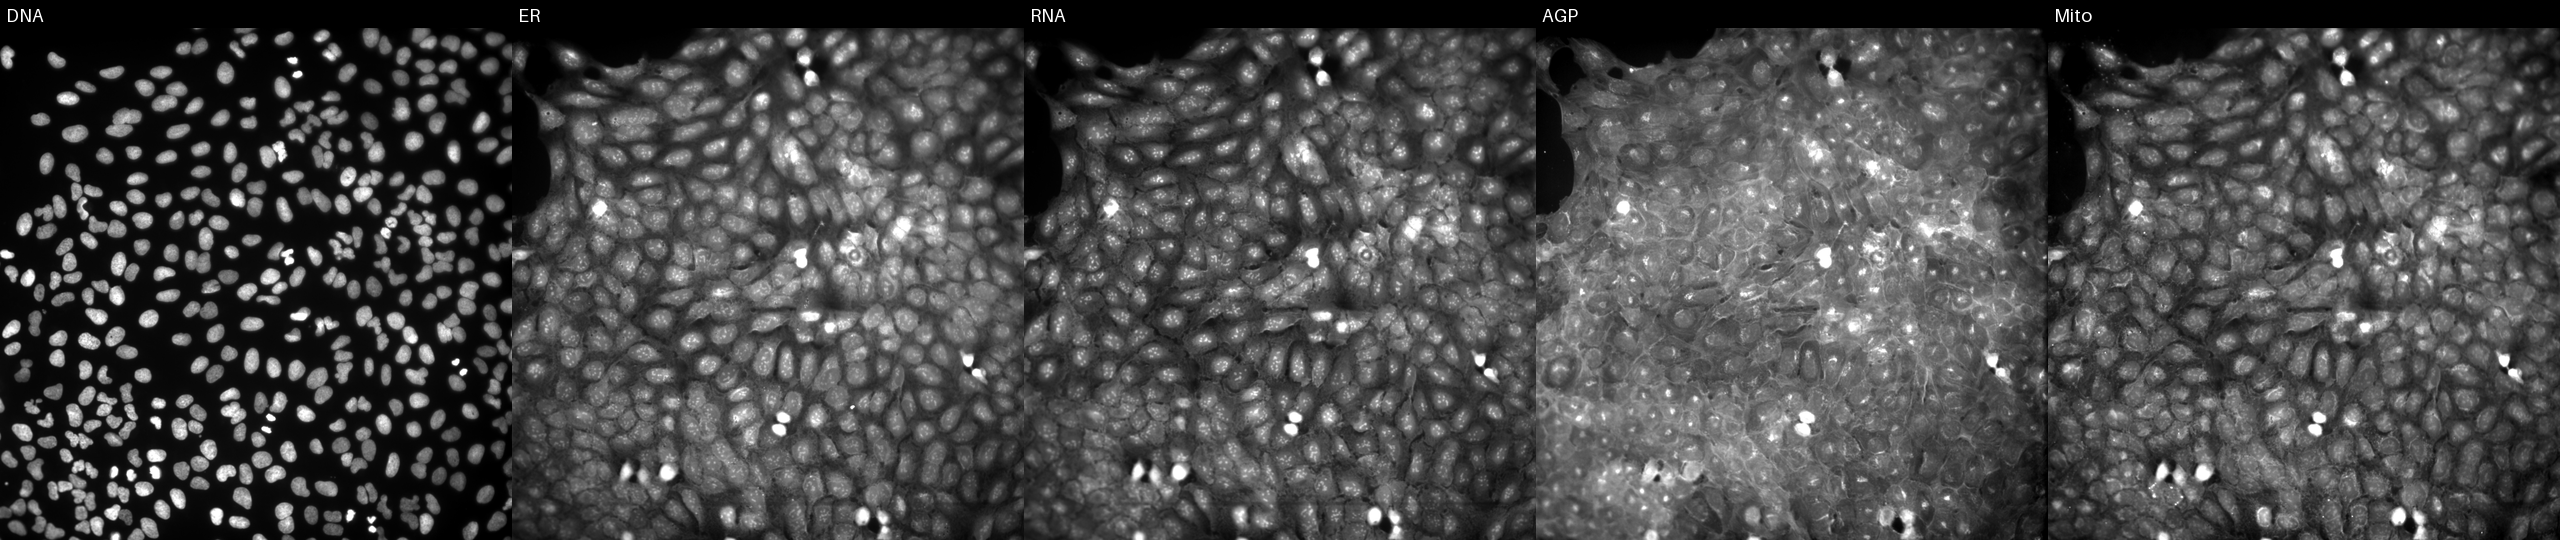
High-content fluorescence microscopy (Cell Painting). Cell line: U2OS. Perturbation: treated with a small-molecule compound (InChIKey BVZRGNZDCJDWII-UHFFFAOYSA-N) (JUMP id JCP2022_009038). The five panels, left to right, show DNA (nuclei); ER (endoplasmic reticulum); RNA (nucleoli and cytoplasmic RNA); AGP (actin cytoskeleton, Golgi, and plasma membrane); Mito (mitochondria).